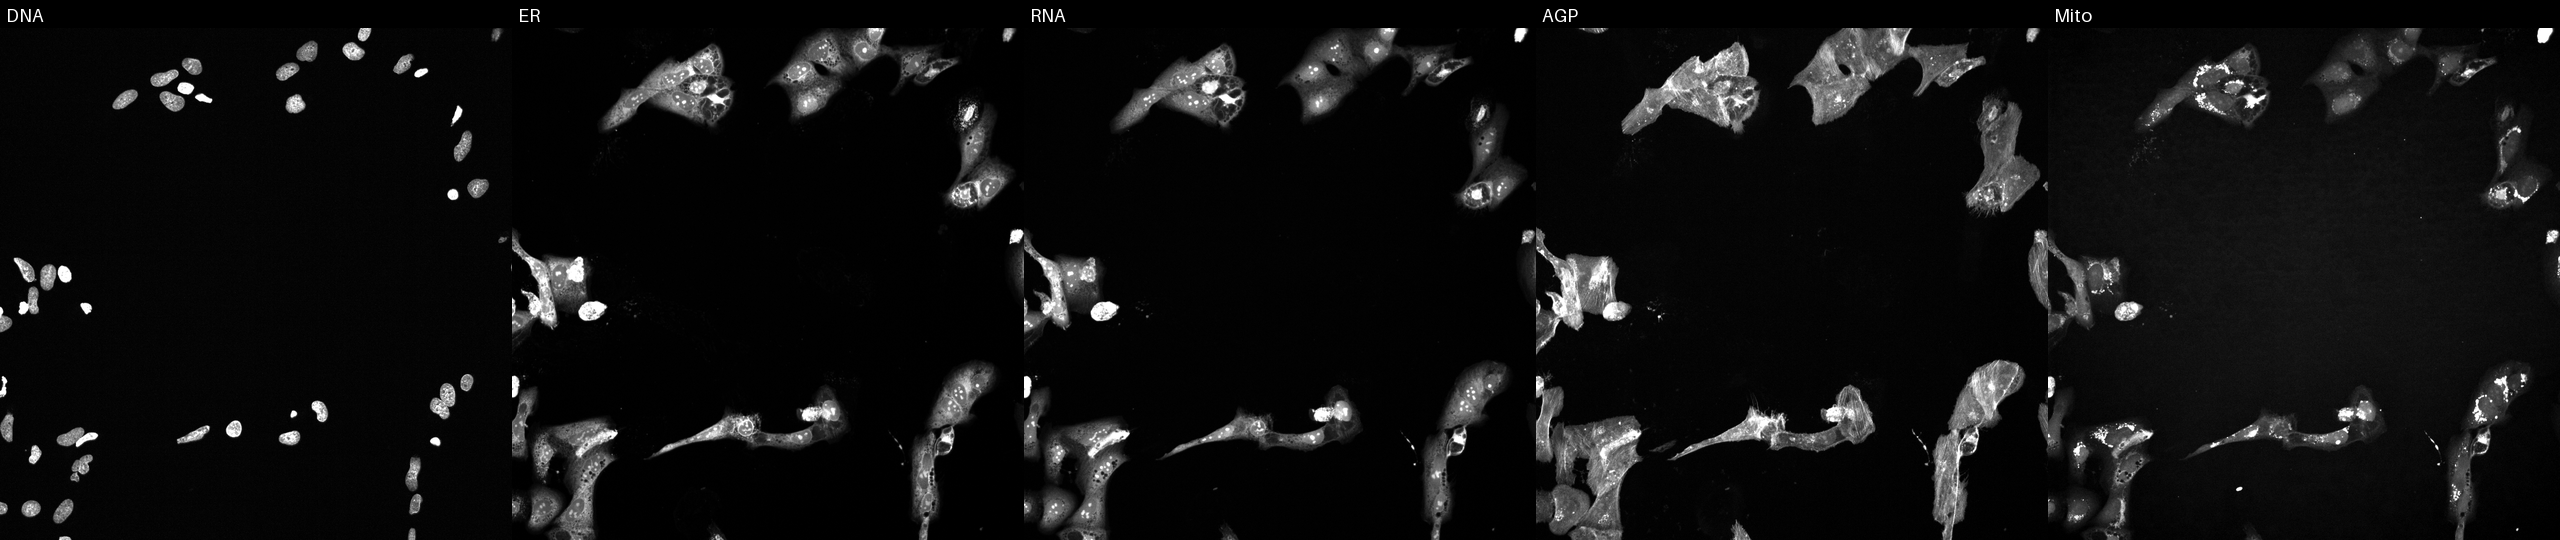
High-content fluorescence microscopy (Cell Painting). Cell line: U2OS. Perturbation: perturbed with a small-molecule compound. The five panels, left to right, show DNA, ER, RNA, AGP, and Mito. Source 6, plate 110000293093, well B22.